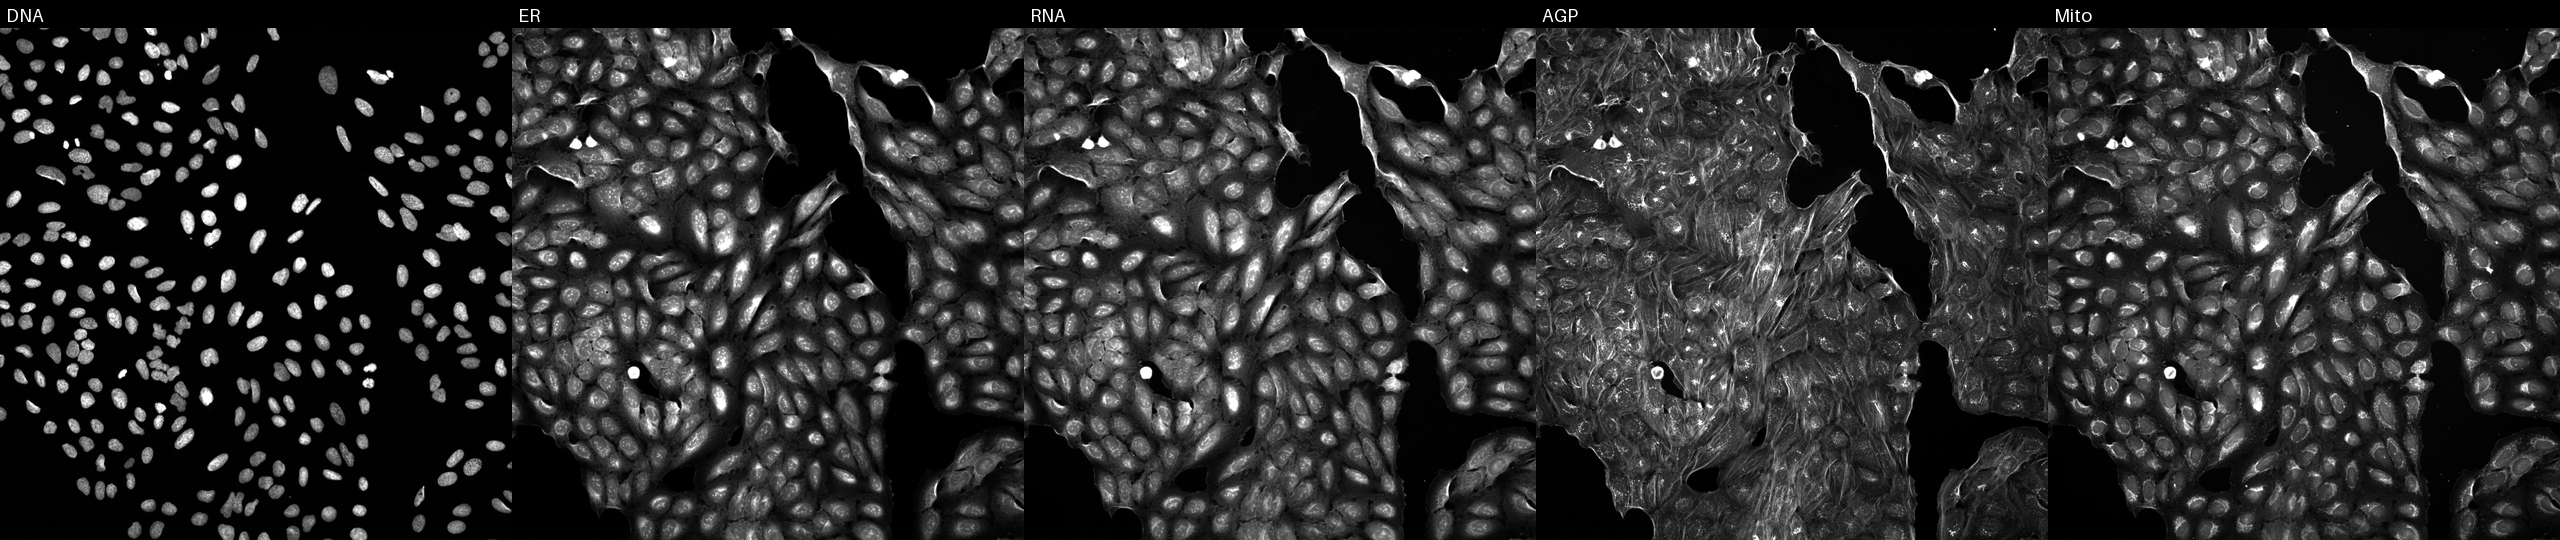
Five-channel Cell Painting image of U2OS cells treated with DMSO vehicle only (negative control). Channels (left→right): Hoechst 33342, concanavalin A, SYTO 14, phalloidin and WGA, MitoTracker.